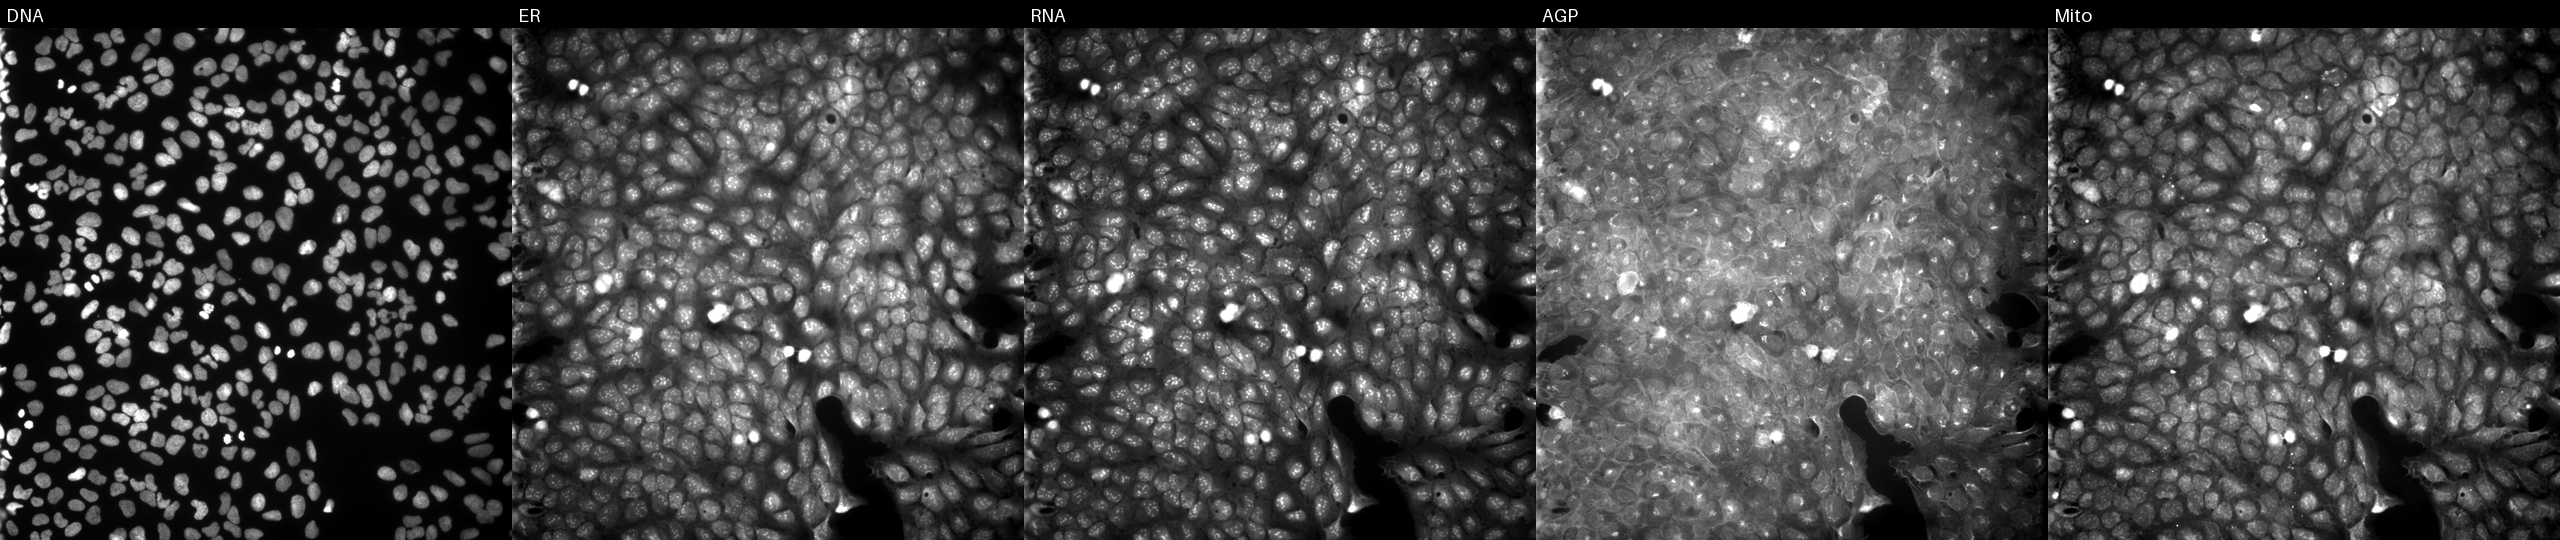
High-content fluorescence microscopy (Cell Painting). Cell line: U2OS. Perturbation: exposed to a small-molecule compound (InChIKey CCNQNWCKKPNWHX-UHFFFAOYSA-N) (JUMP id JCP2022_010241). The five panels, left to right, show Hoechst 33342, concanavalin A, SYTO 14, phalloidin and WGA, MitoTracker.